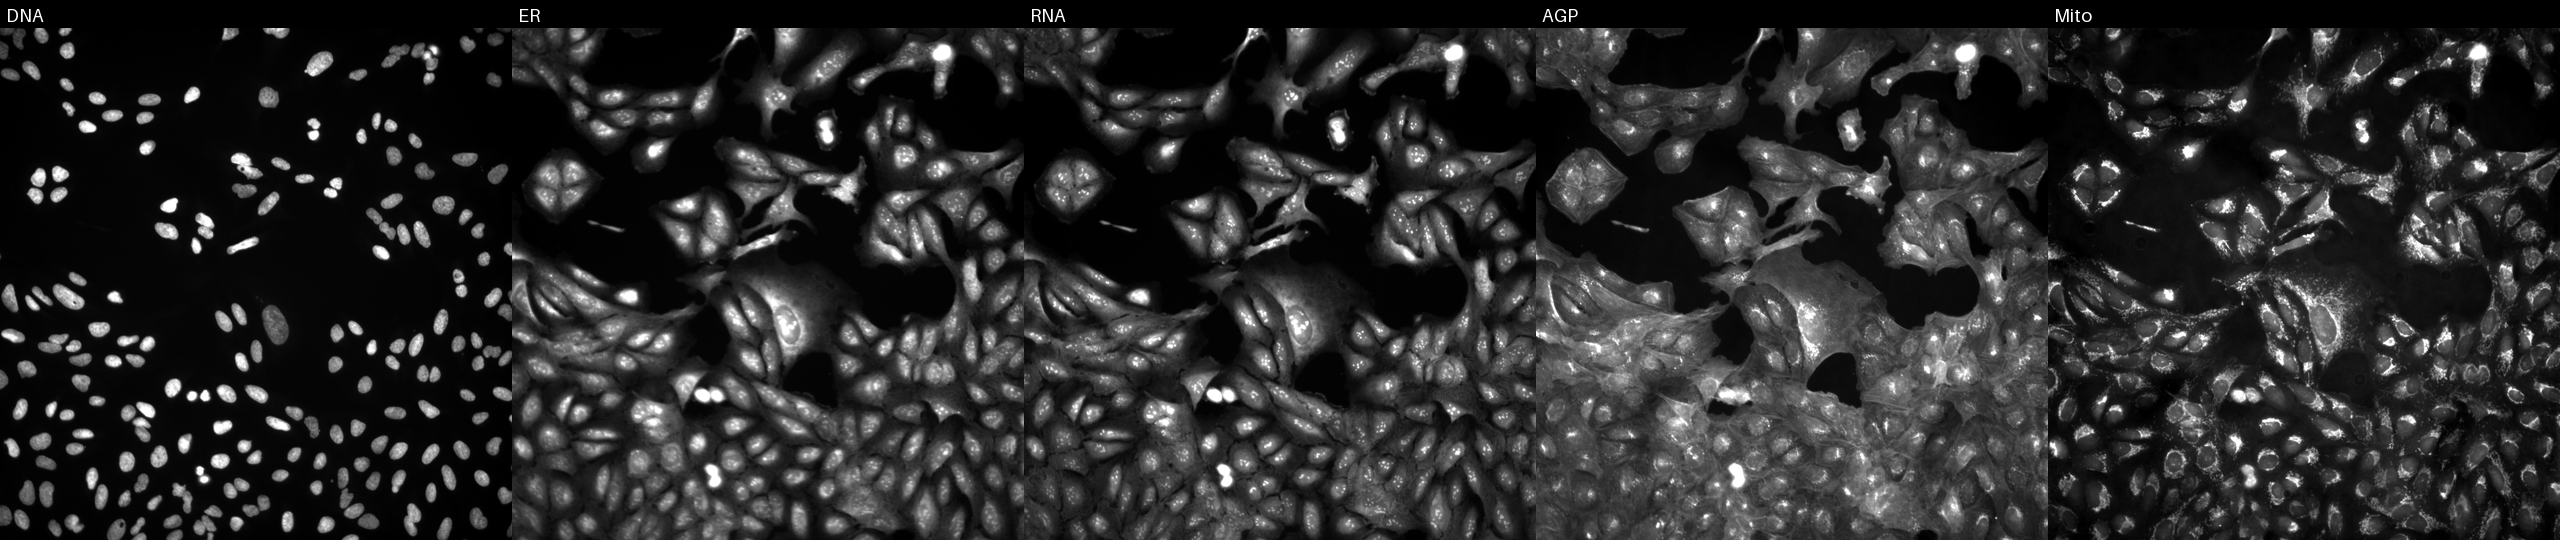
JUMP Cell Painting — ORF plate. U2OS cells in an empty control well (no perturbation). The five panels, left to right, show DNA (nuclei); ER (endoplasmic reticulum); RNA (nucleoli and cytoplasmic RNA); AGP (actin cytoskeleton, Golgi, and plasma membrane); Mito (mitochondria).